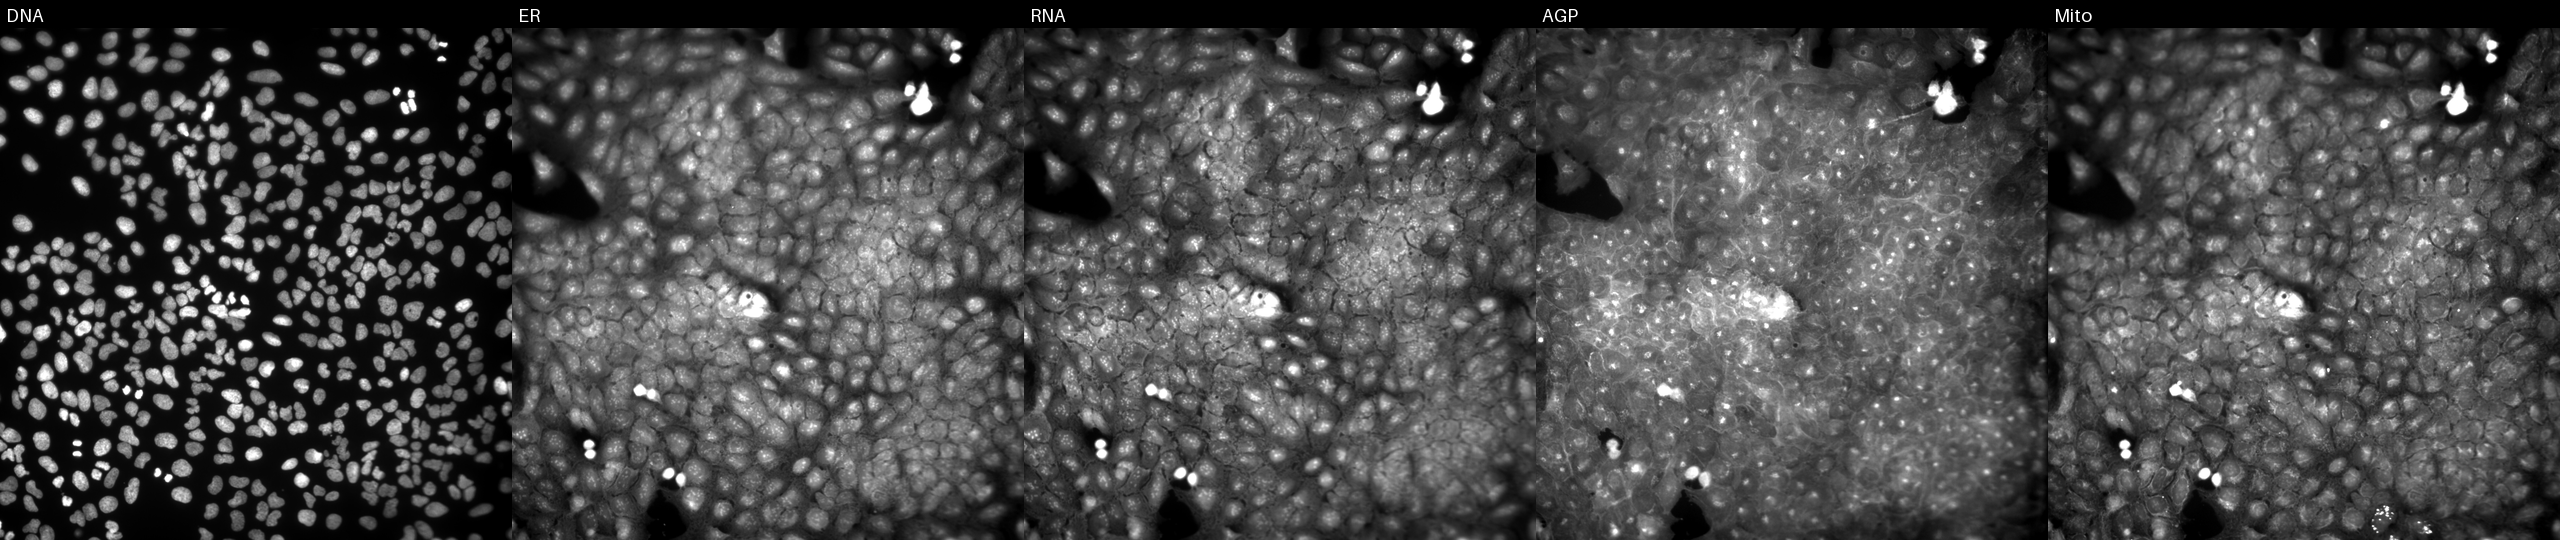
High-content fluorescence microscopy (Cell Painting). Cell line: U2OS. Perturbation: perturbed with a small-molecule compound (InChIKey LEPLTEYUMMDEER-UHFFFAOYSA-N) (JUMP id JCP2022_048938). From left to right: DNA (nuclei); ER (endoplasmic reticulum); RNA (nucleoli and cytoplasmic RNA); AGP (actin cytoskeleton, Golgi, and plasma membrane); Mito (mitochondria).